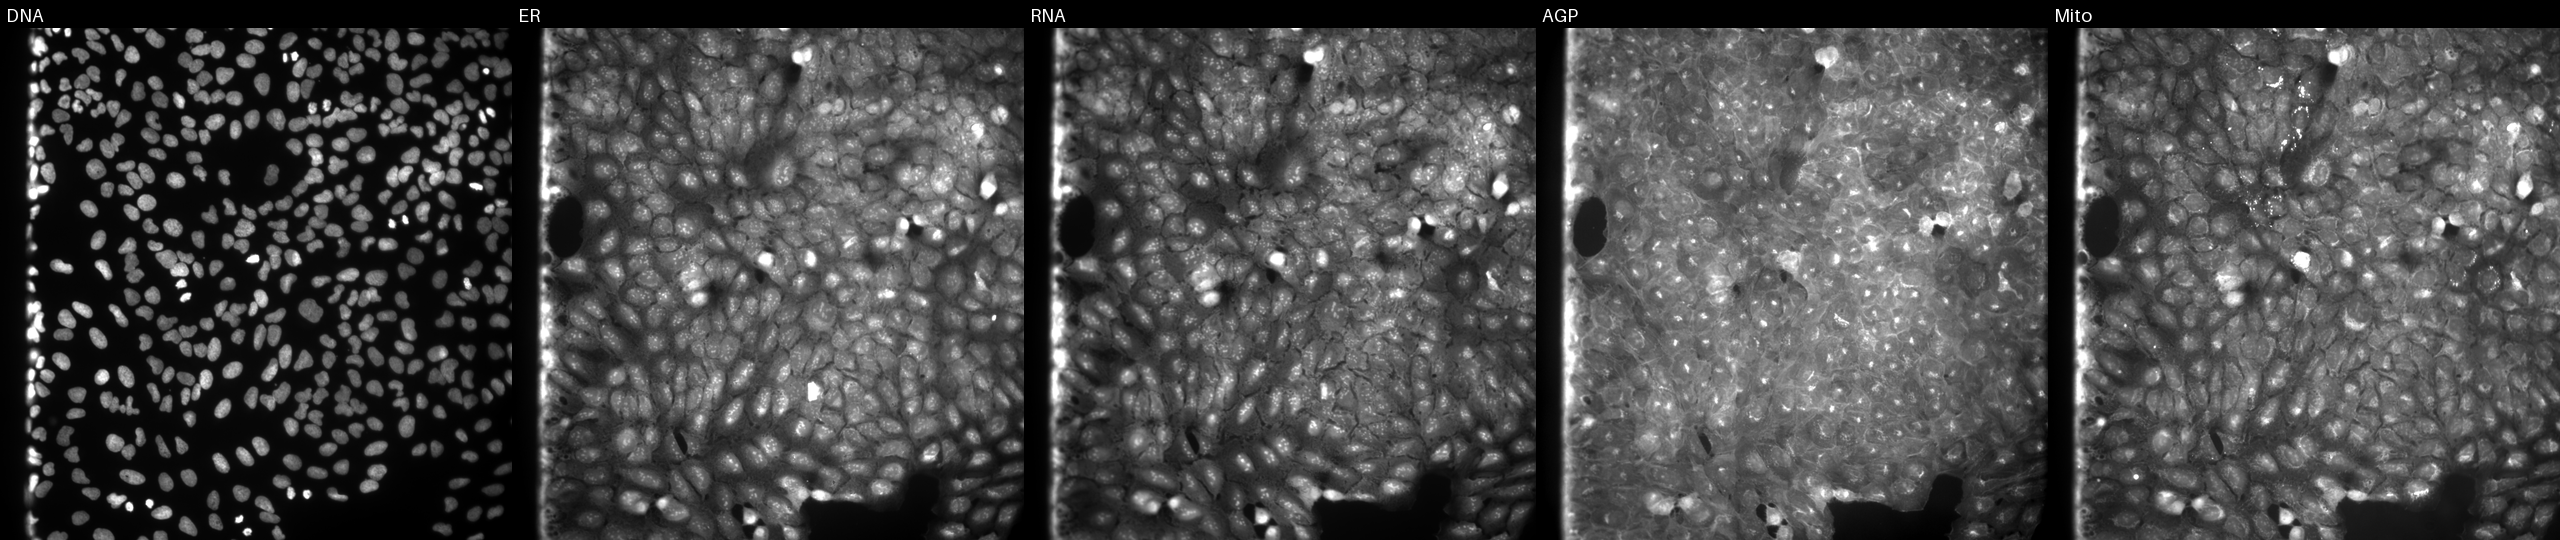
U2OS cells, Cell Painting assay, perturbed with a small-molecule compound. From left to right: Hoechst 33342, concanavalin A, SYTO 14, phalloidin and WGA, MitoTracker. Each panel is percentile-stretched 16-bit fluorescence. Source 9, plate GR00003382, well I05.